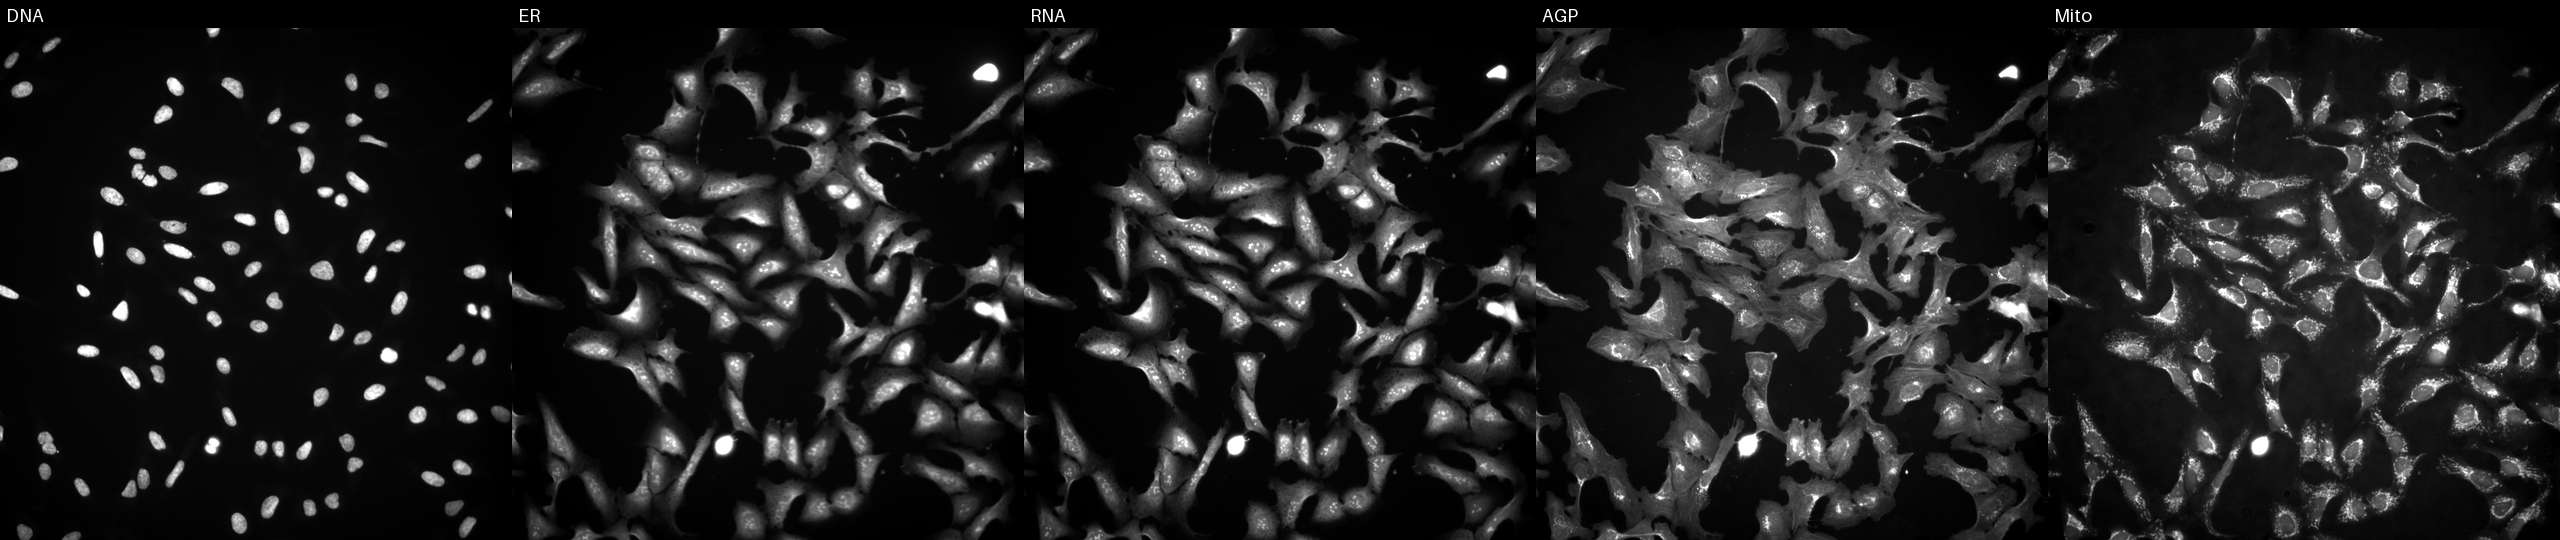
Five-channel Cell Painting image of U2OS cells overexpressing KLHDC9 via ORF transduction. Panels show, left to right, DNA (nuclei); ER (endoplasmic reticulum); RNA (nucleoli and cytoplasmic RNA); AGP (actin cytoskeleton, Golgi, and plasma membrane); Mito (mitochondria). Source 4, plate BR00117035, well A10.